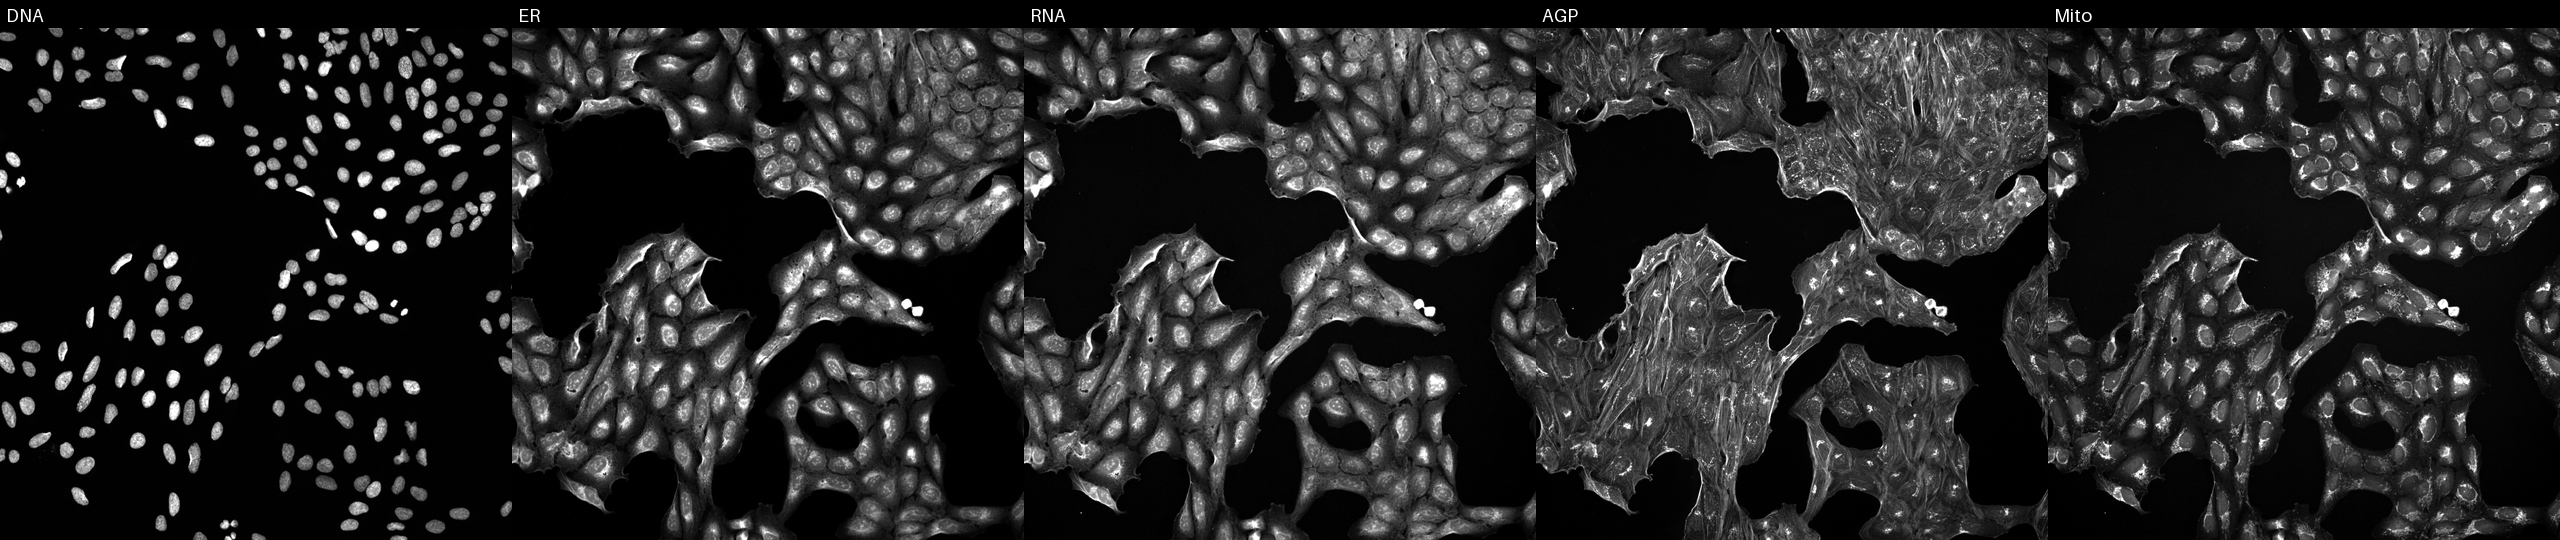
Five-channel Cell Painting image of U2OS cells treated with a small-molecule compound (InChIKey XRVDGNKRPOAQTN-UHFFFAOYSA-N) (JUMP id JCP2022_105621). From left to right: DNA, ER, RNA, AGP, and Mito.